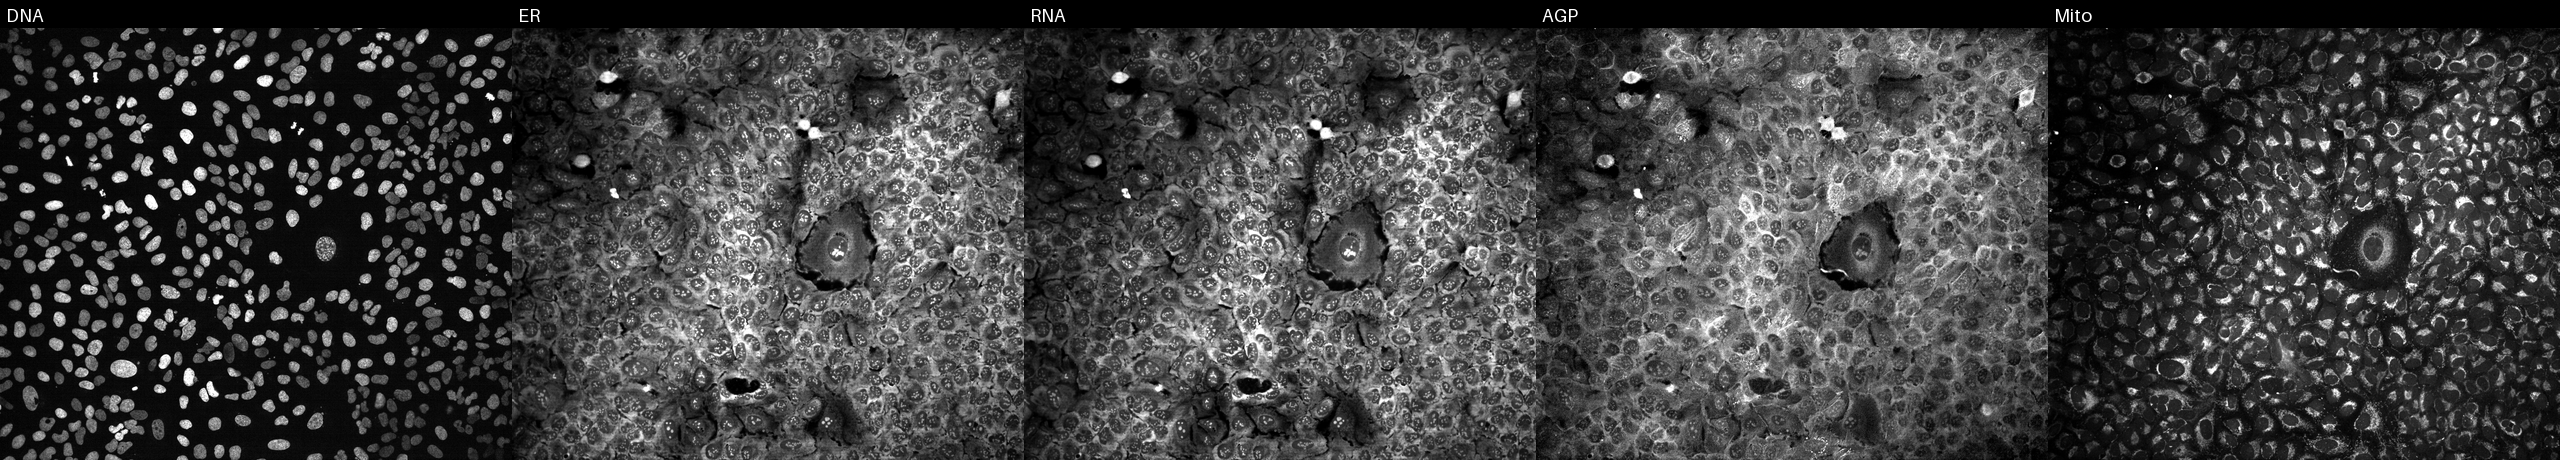
Five-channel Cell Painting image of U2OS cells with CHD7 knocked out by CRISPR (JUMP id JCP2022_801286). Panels show, left to right, DNA, ER, RNA, AGP, and Mito.